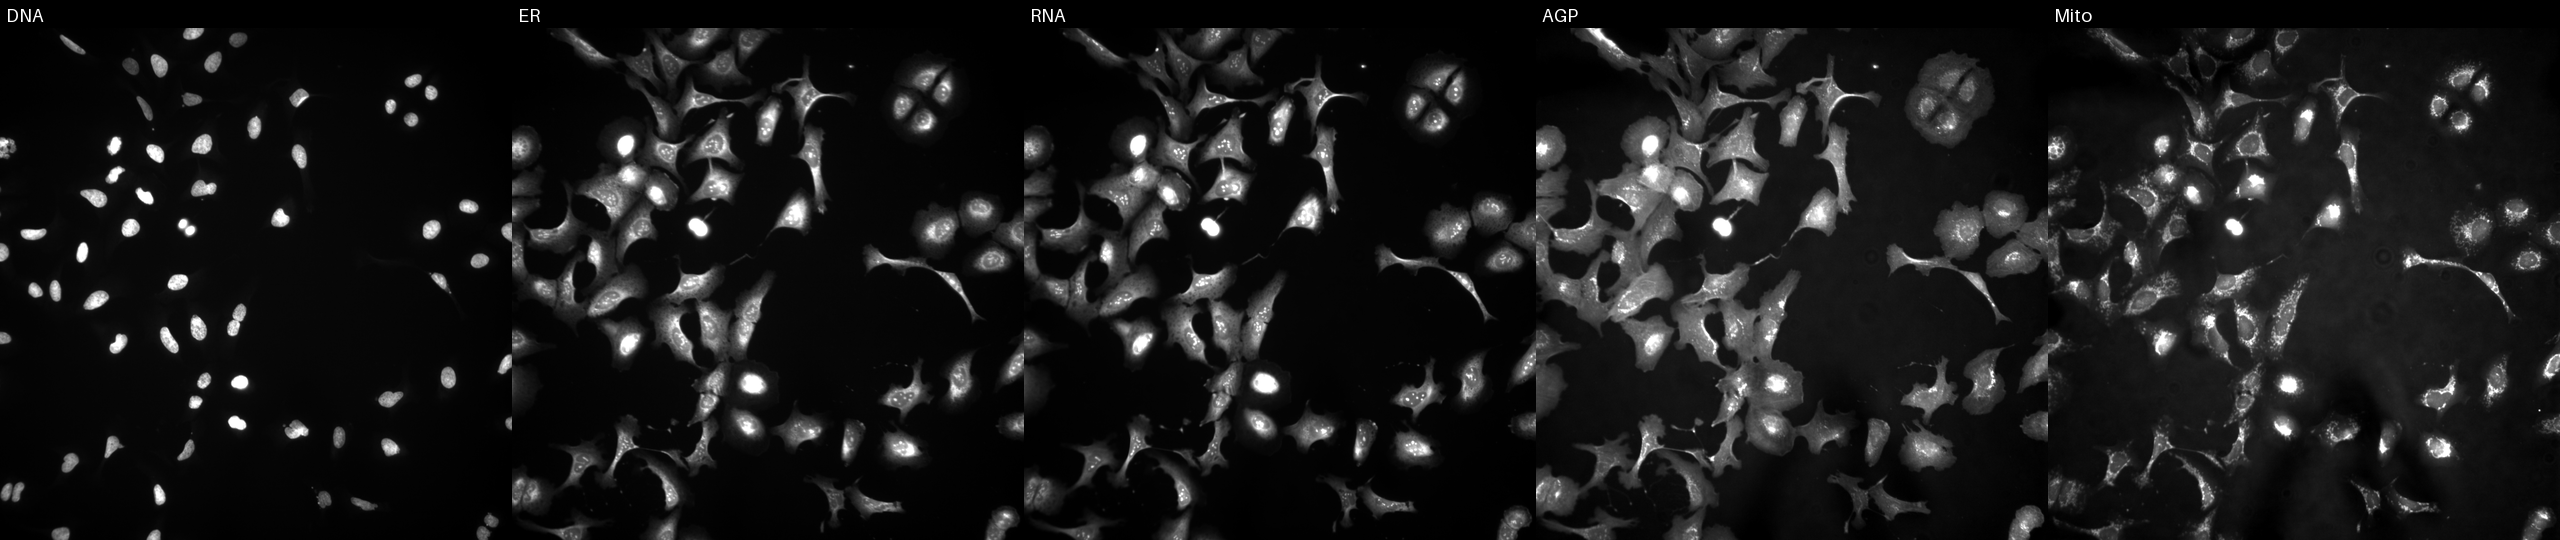
High-content fluorescence microscopy (Cell Painting). Cell line: U2OS. Perturbation: overexpressing KHDRBS2 via ORF transduction (JUMP id JCP2022_909157). Channels (left→right): DNA, ER, RNA, AGP, and Mito.